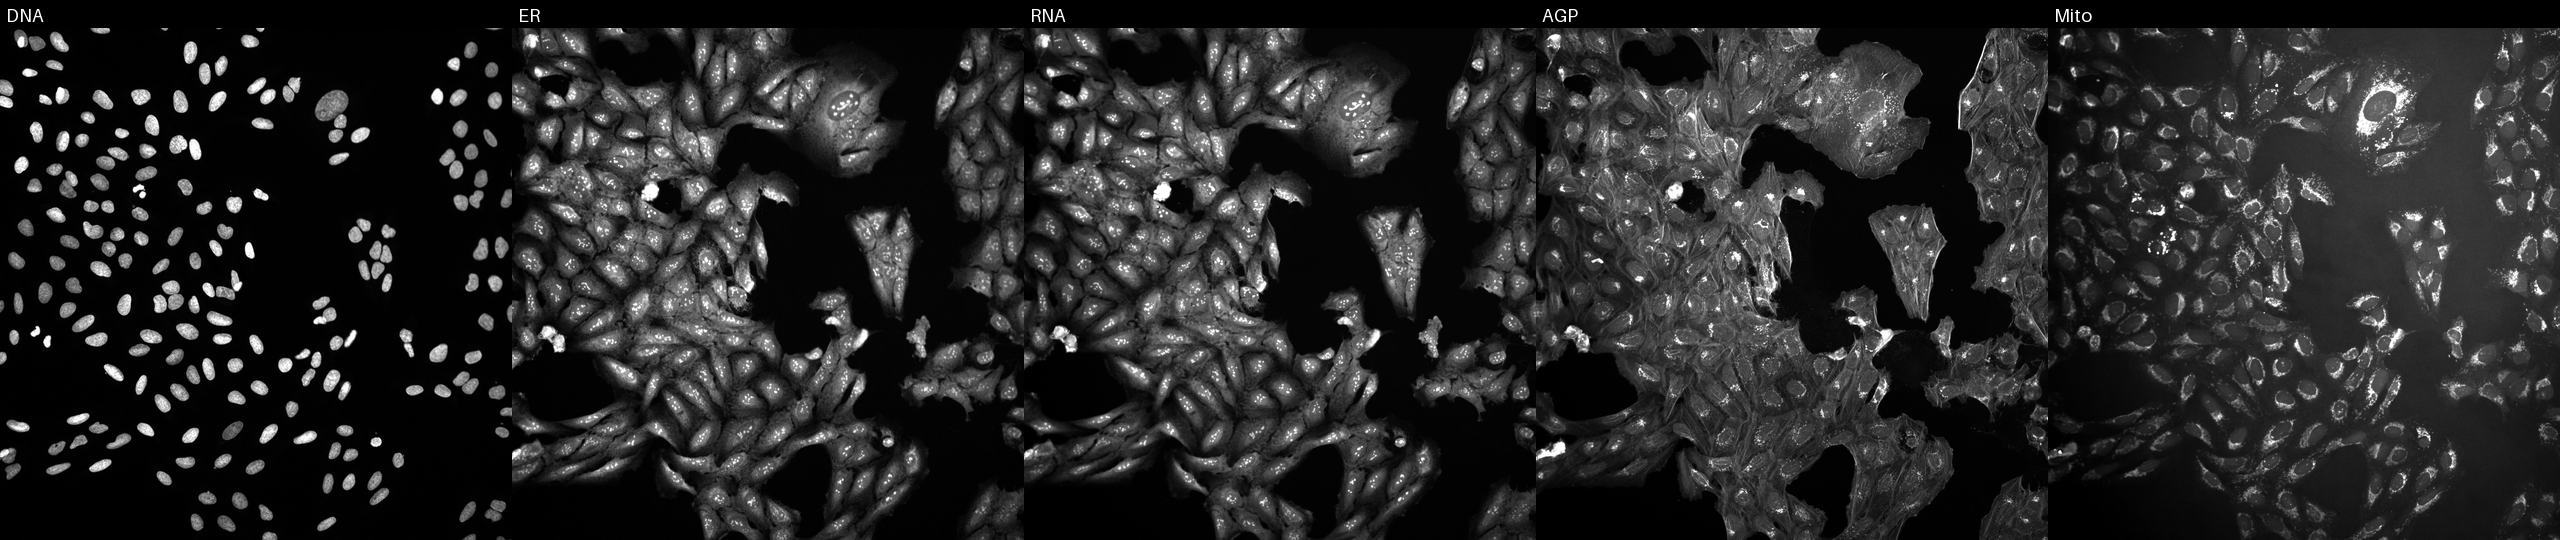
JUMP Cell Painting — COMPOUND plate. U2OS cells exposed to a small-molecule compound (InChIKey CRMYALACBSSWNP-UHFFFAOYSA-N) (JUMP id JCP2022_013002). From left to right: DNA, ER, RNA, AGP, and Mito.